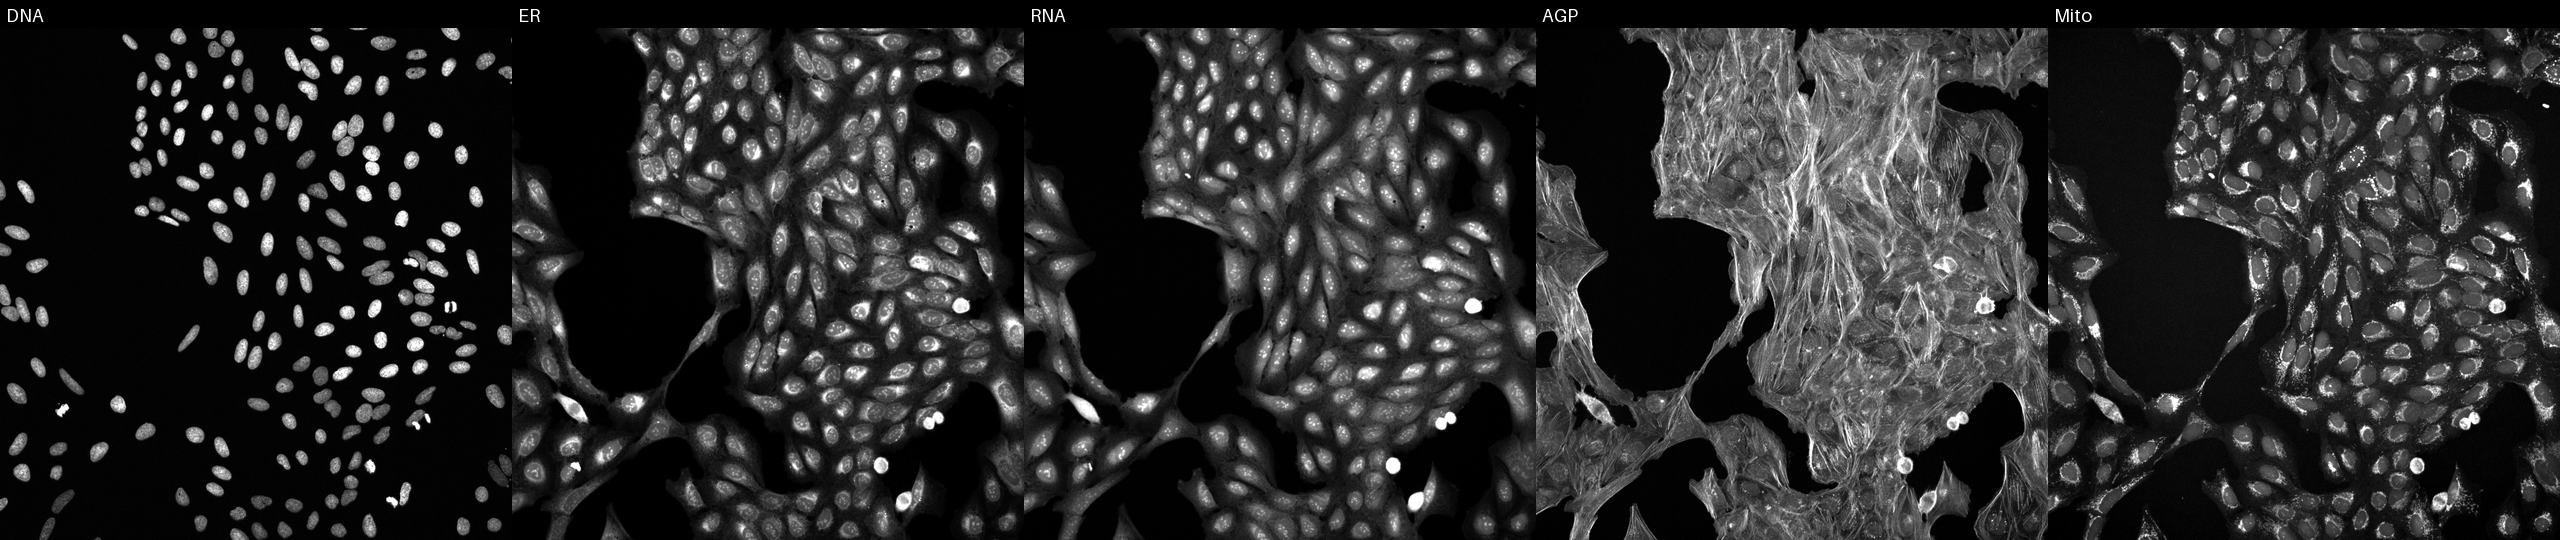
Channels (left→right): DNA (nuclei); ER (endoplasmic reticulum); RNA (nucleoli and cytoplasmic RNA); AGP (actin cytoskeleton, Golgi, and plasma membrane); Mito (mitochondria). U2OS osteosarcoma cells treated with dexamethasone (positive-control compound). Cell Painting assay, JUMP-CP dataset. Source 6, plate 110000293082, well K01.